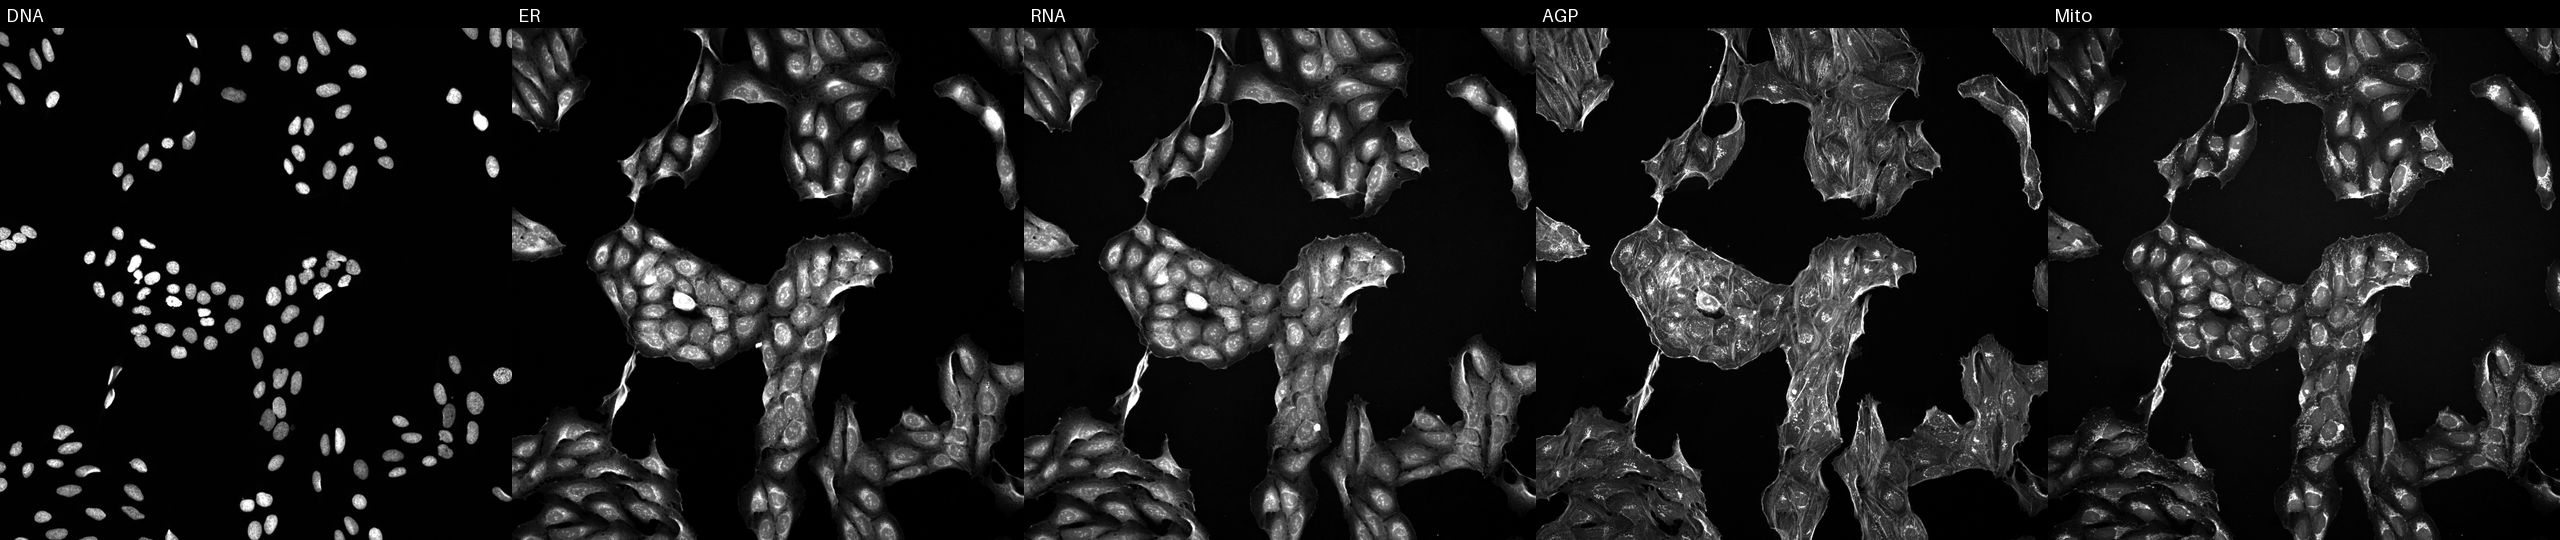
This image strip shows the five Cell Painting channels for a single field of U2OS cells perturbed with a small-molecule compound (InChIKey PWKSKIMOESPYIA-UHFFFAOYSA-N) (JUMP id JCP2022_071429). Panels show, left to right, Hoechst 33342, concanavalin A, SYTO 14, phalloidin and WGA, MitoTracker. Source 5, plate ACPJUM032, well A10.